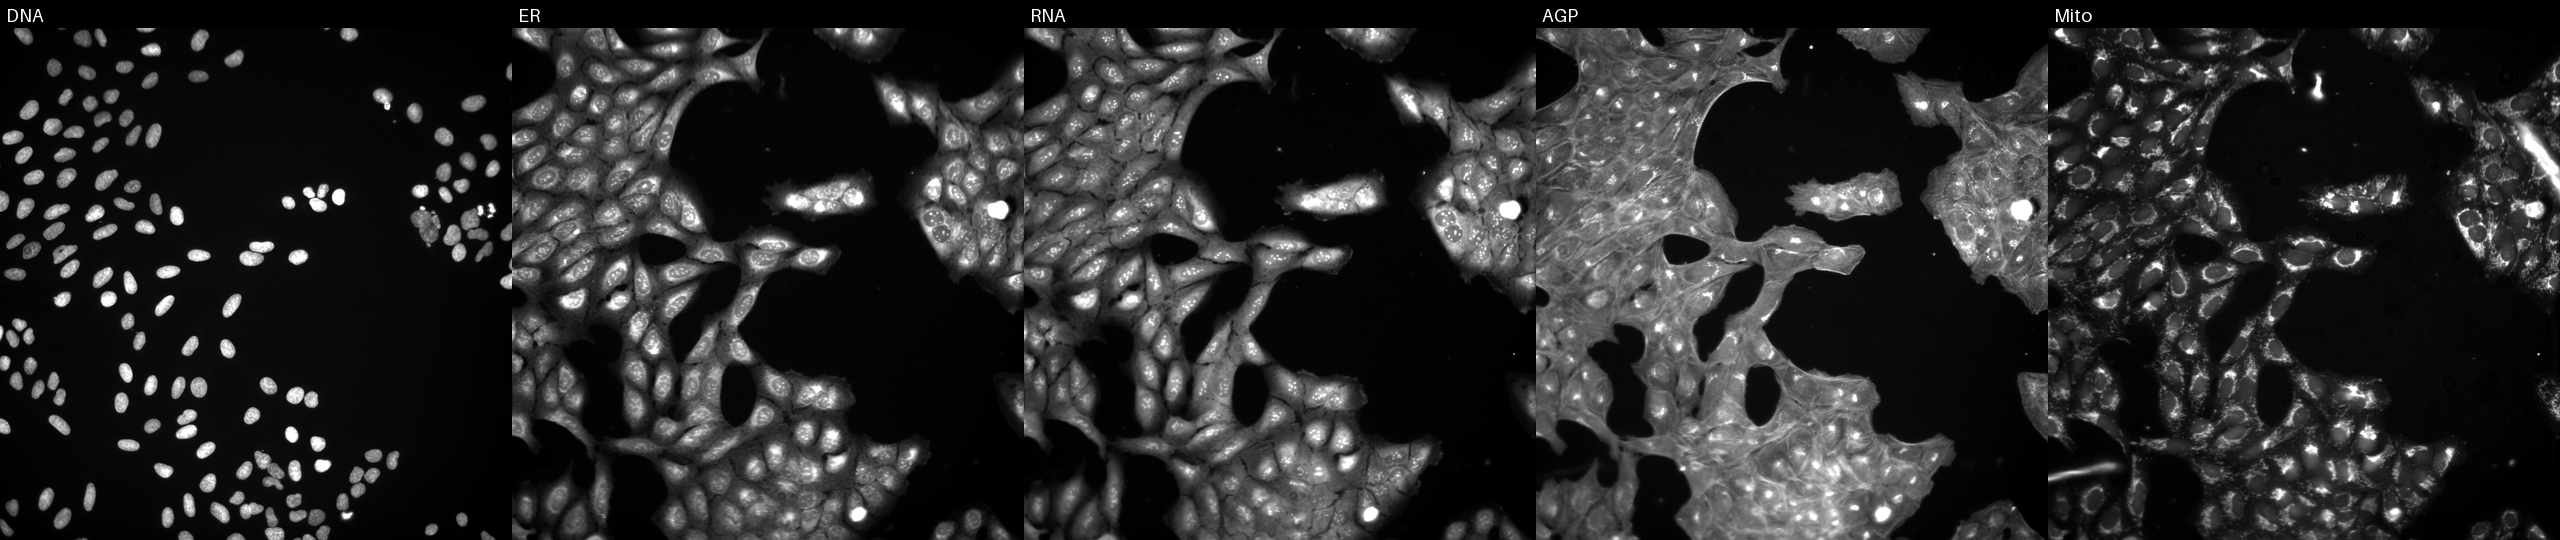
JUMP Cell Painting — COMPOUND plate. U2OS cells treated with a small-molecule compound (JUMP id JCP2022_095683). Channels (left→right): Hoechst 33342, concanavalin A, SYTO 14, phalloidin and WGA, MitoTracker. Source 3, plate BR5867a3, well A04.